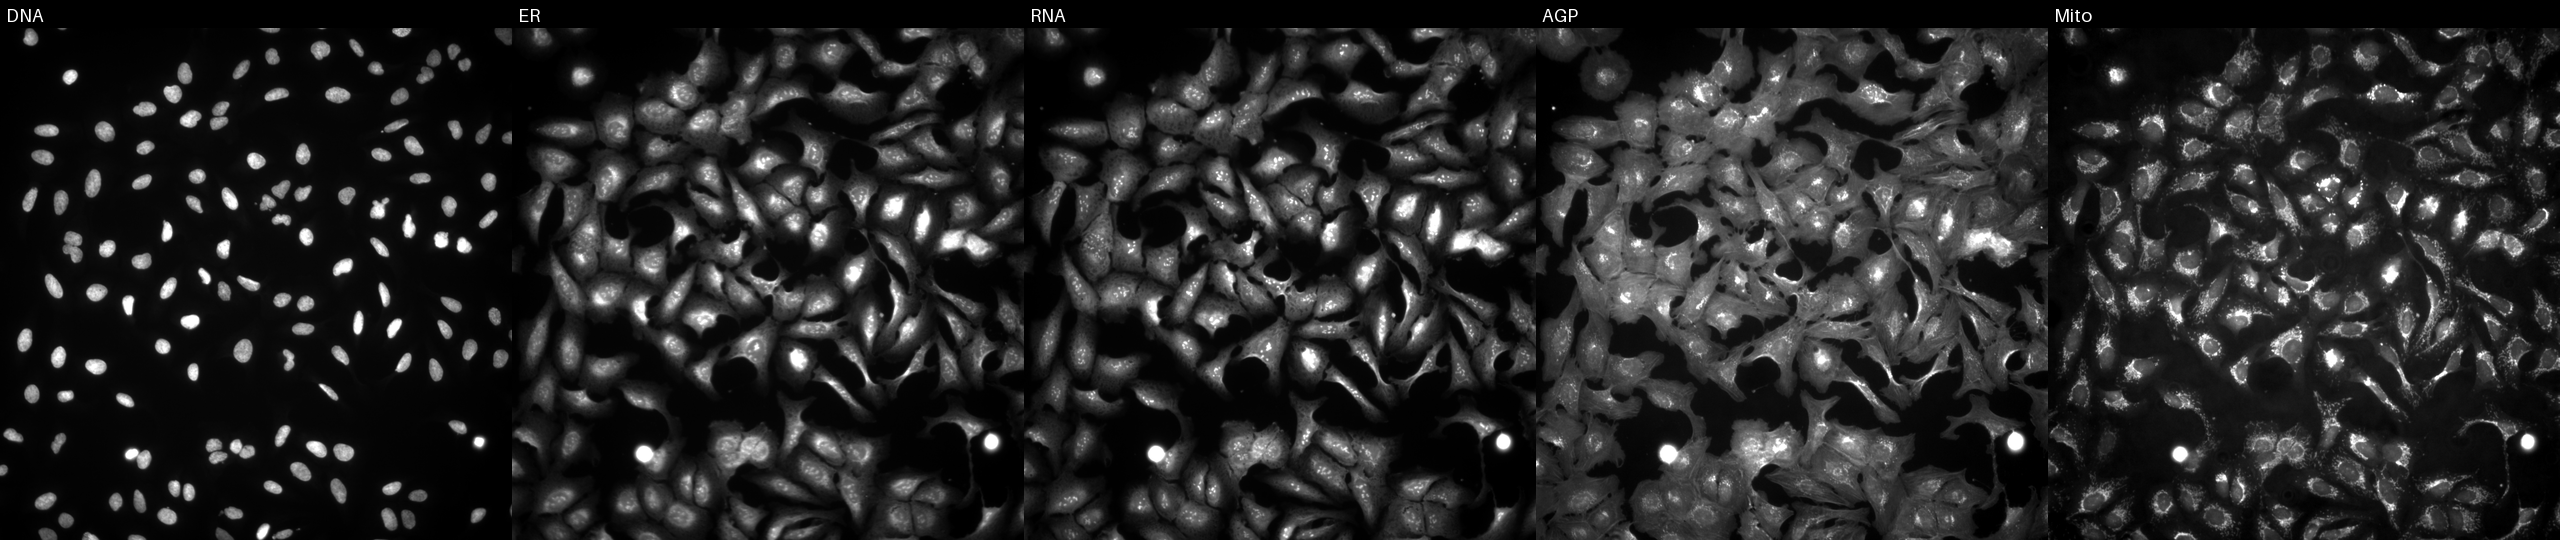
Five-channel Cell Painting image of U2OS cells overexpressing RIT1 via ORF transduction. Channels (left→right): DNA (nuclei); ER (endoplasmic reticulum); RNA (nucleoli and cytoplasmic RNA); AGP (actin cytoskeleton, Golgi, and plasma membrane); Mito (mitochondria).